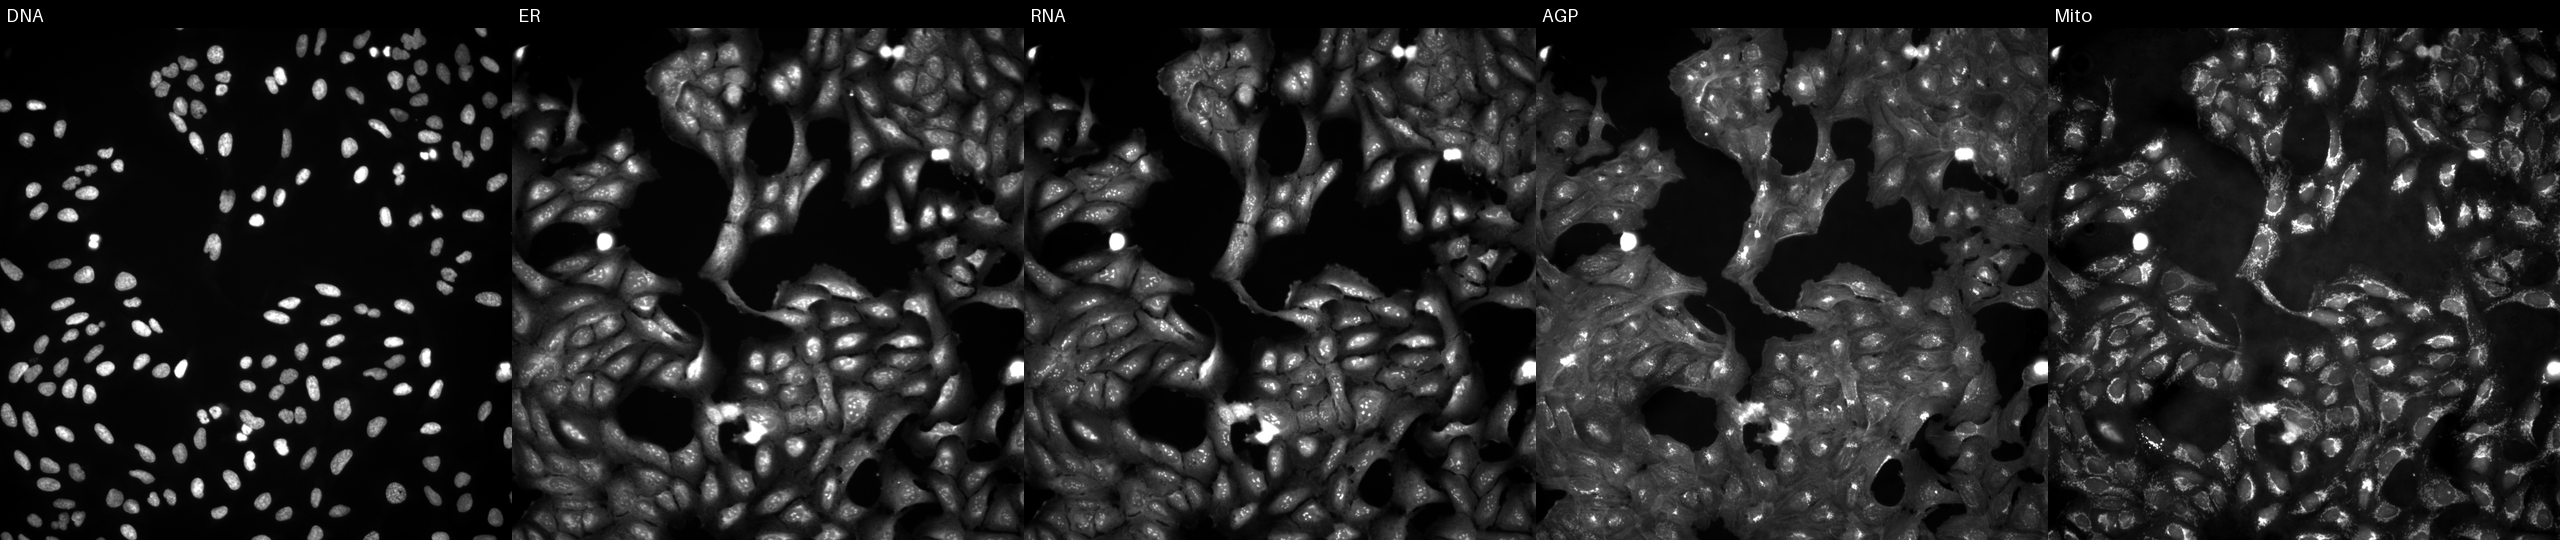
High-content fluorescence microscopy (Cell Painting). Cell line: U2OS. Perturbation: in an empty control well (no perturbation) (JUMP id JCP2022_999999). From left to right: DNA, ER, RNA, AGP, and Mito.